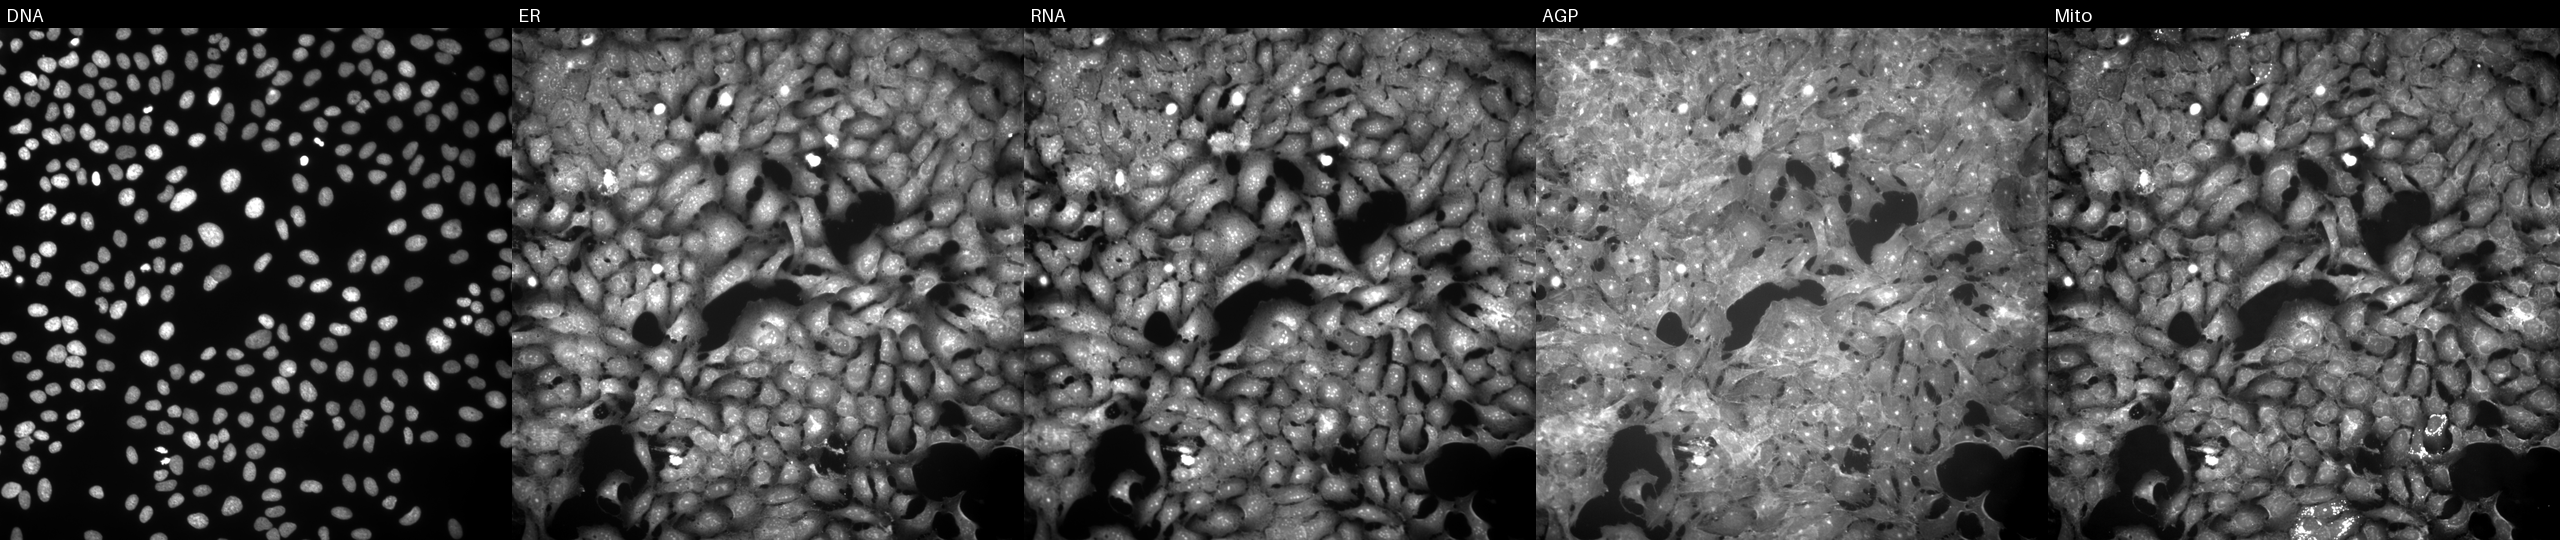
High-content fluorescence microscopy (Cell Painting). Cell line: U2OS. Perturbation: treated with FK-866 (positive-control compound). Panels show, left to right, DNA (nuclei); ER (endoplasmic reticulum); RNA (nucleoli and cytoplasmic RNA); AGP (actin cytoskeleton, Golgi, and plasma membrane); Mito (mitochondria). Source 9, plate GR00003381, well T24.